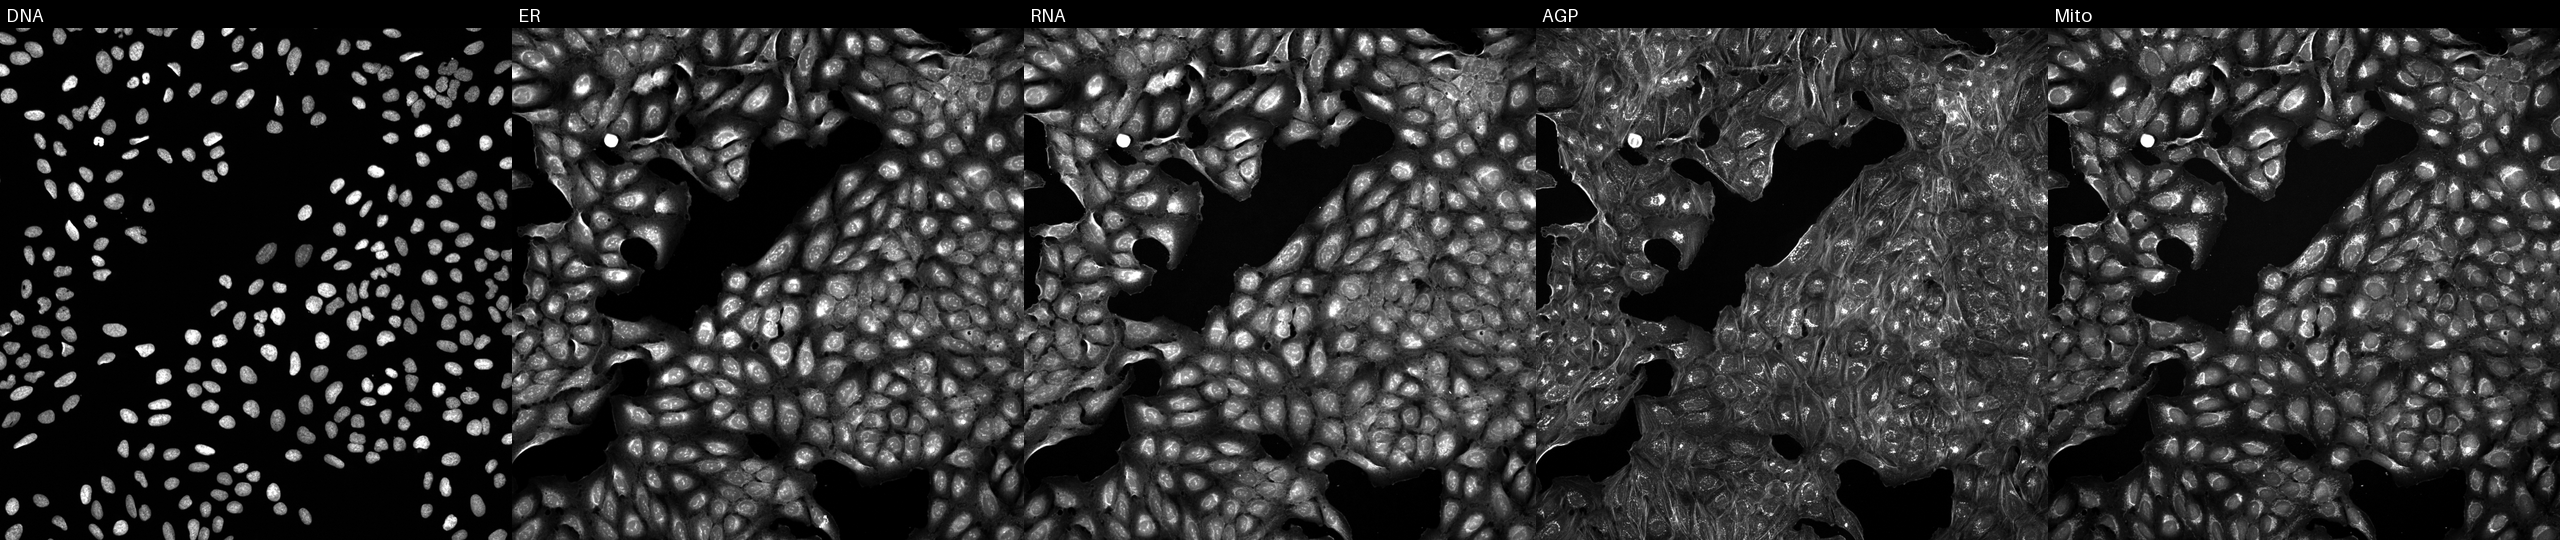
This image strip shows the five Cell Painting channels for a single field of U2OS cells perturbed with a small-molecule compound (InChIKey NLTKMFAUIAVUIE-UHFFFAOYSA-N). Panels show, left to right, Hoechst 33342, concanavalin A, SYTO 14, phalloidin and WGA, MitoTracker.